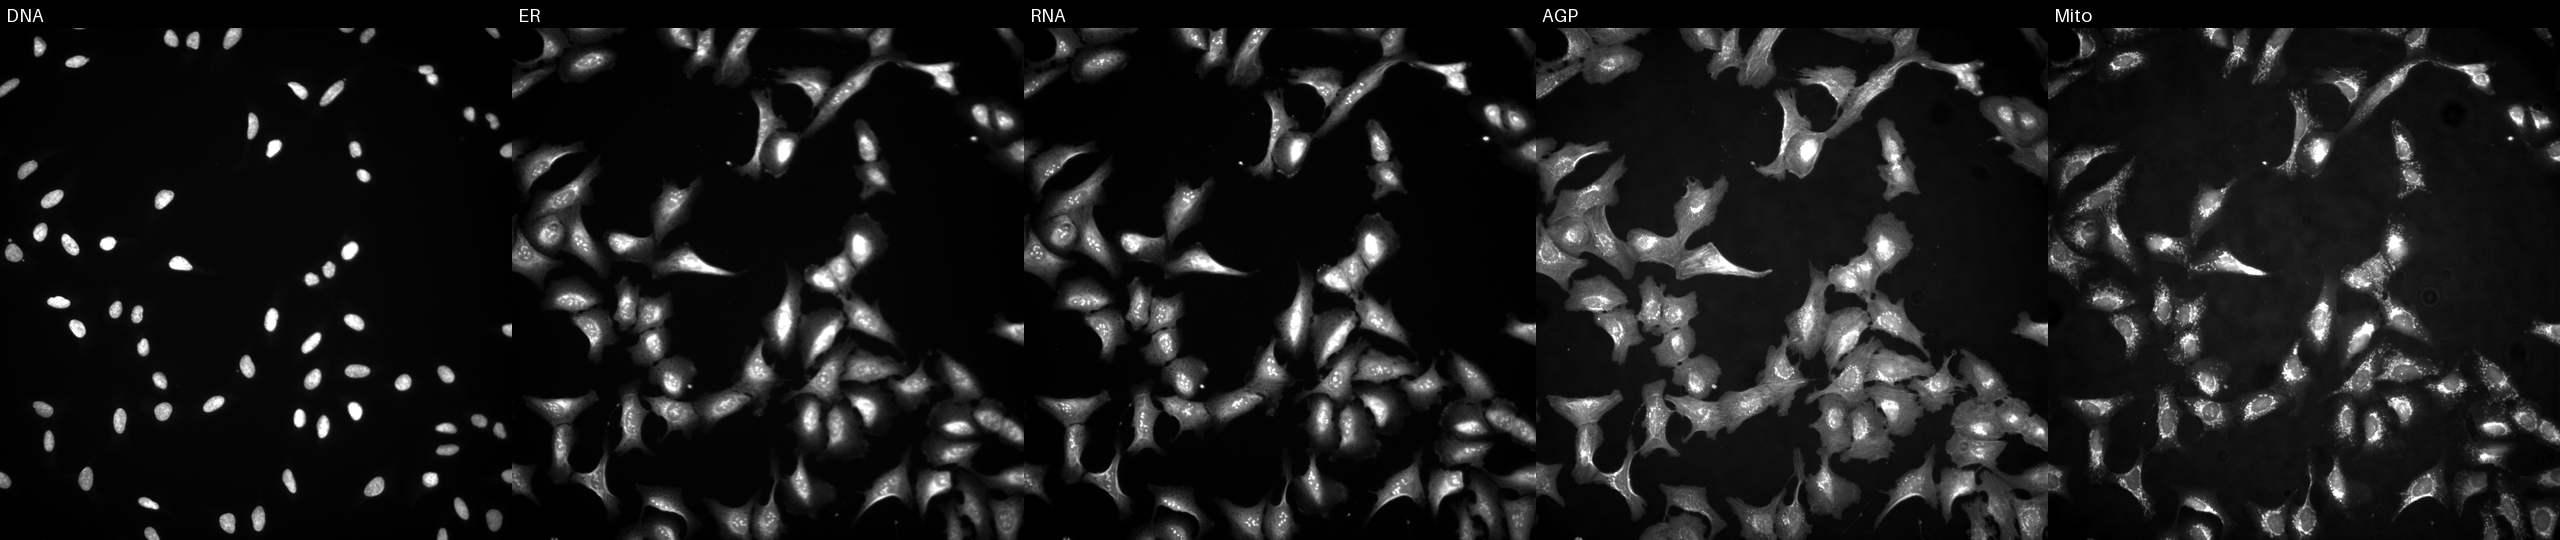
Five-channel Cell Painting image of U2OS cells overexpressing SPHK1 via ORF transduction (JUMP id JCP2022_906840). Panels show, left to right, Hoechst 33342, concanavalin A, SYTO 14, phalloidin and WGA, MitoTracker. Source 4, plate BR00124787, well G19.